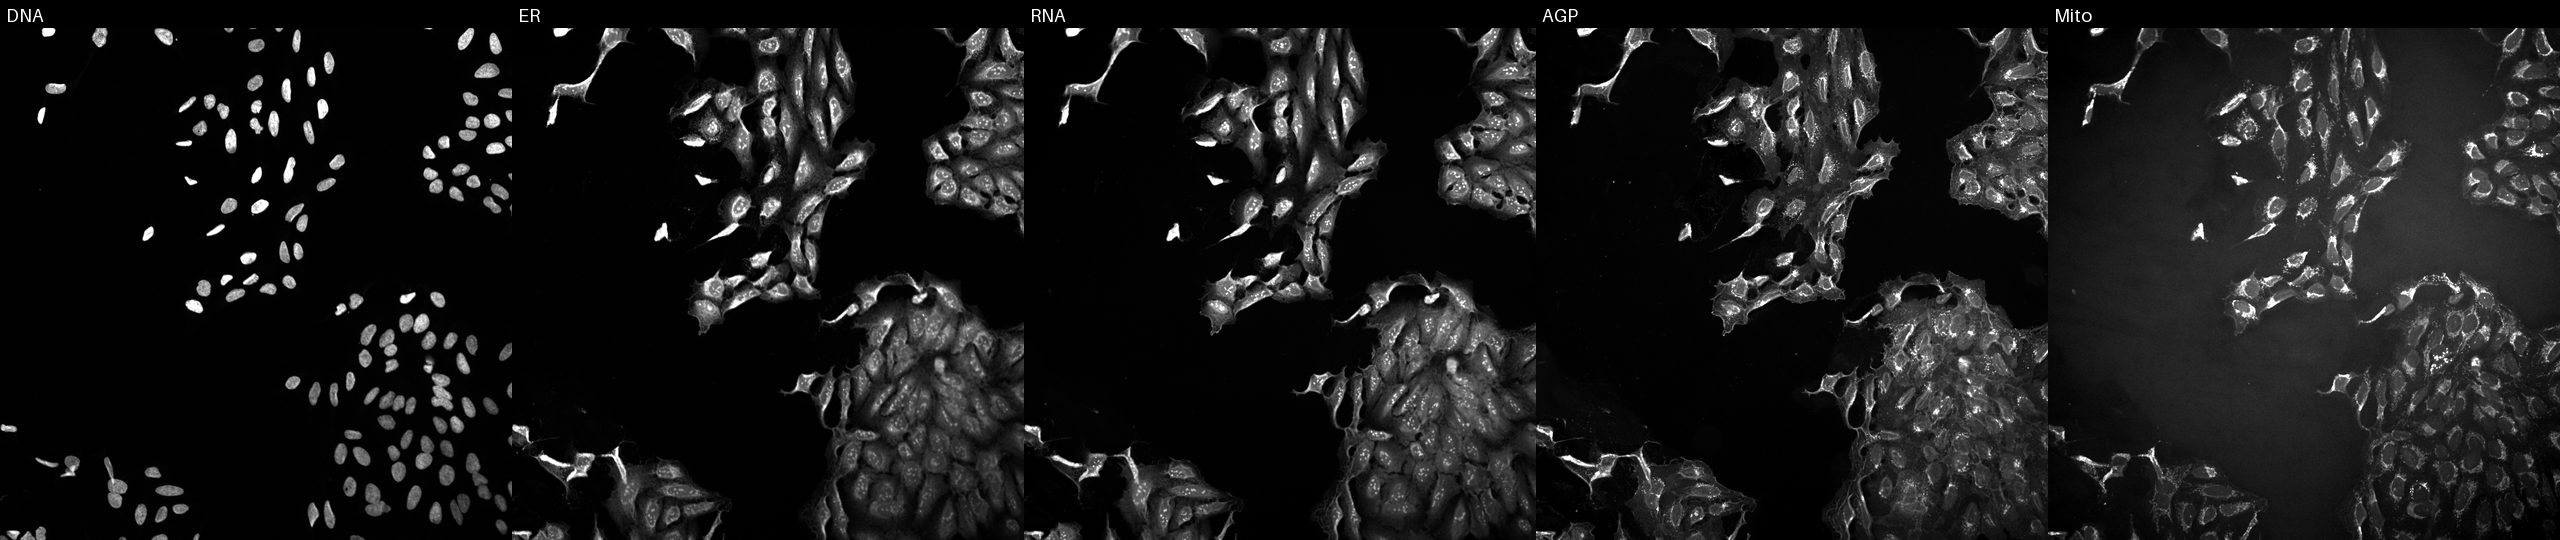
Five-channel Cell Painting image of U2OS cells exposed to the positive-control compound quinidine. From left to right: Hoechst 33342, concanavalin A, SYTO 14, phalloidin and WGA, MitoTracker. Source 10, plate Dest210803-153958, well A02.